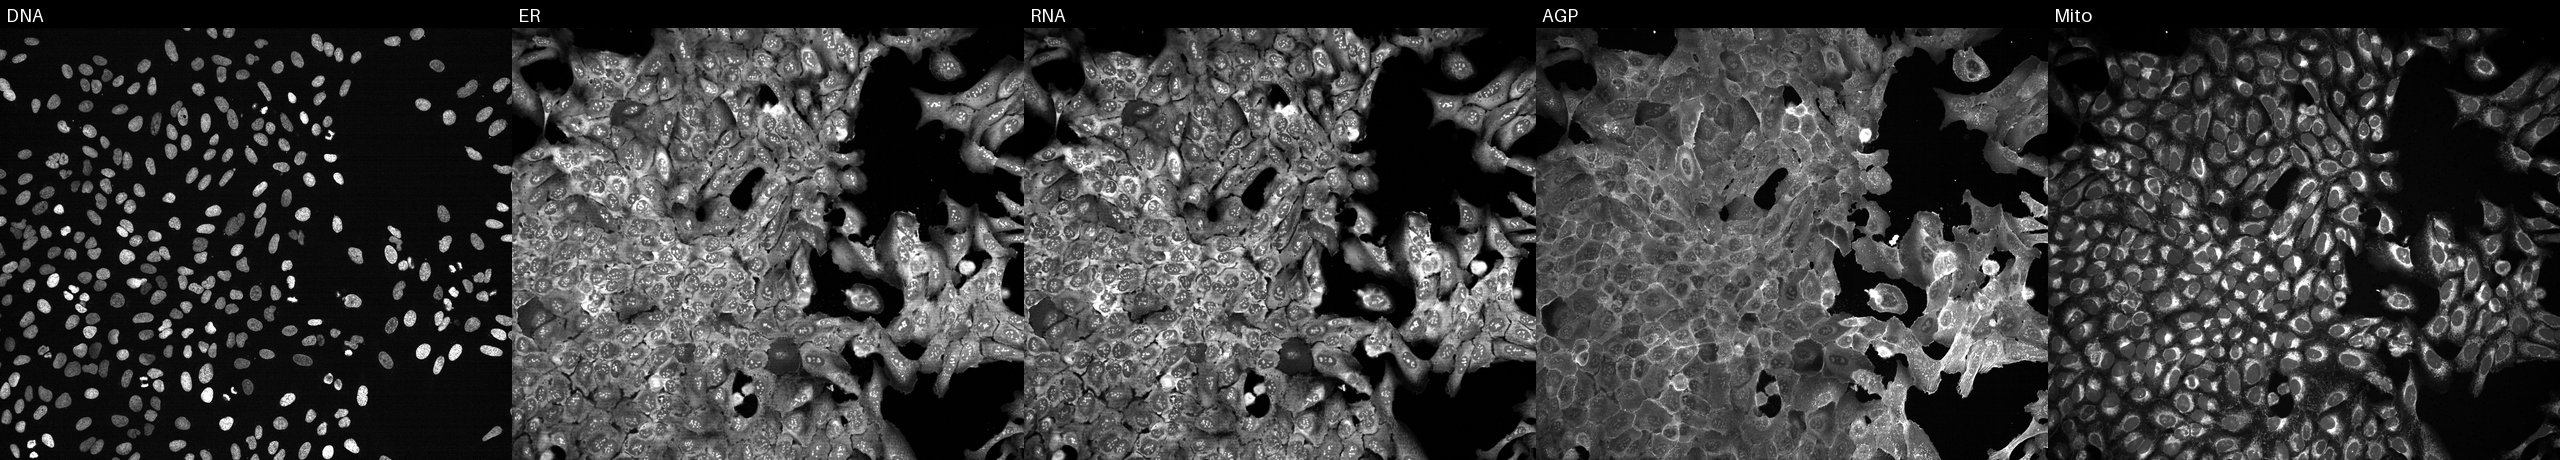
The five panels, left to right, show Hoechst 33342, concanavalin A, SYTO 14, phalloidin and WGA, MitoTracker. U2OS osteosarcoma cells following CRISPR knockout of PLBD2 (JUMP id JCP2022_805241). Cell Painting assay, JUMP-CP dataset.